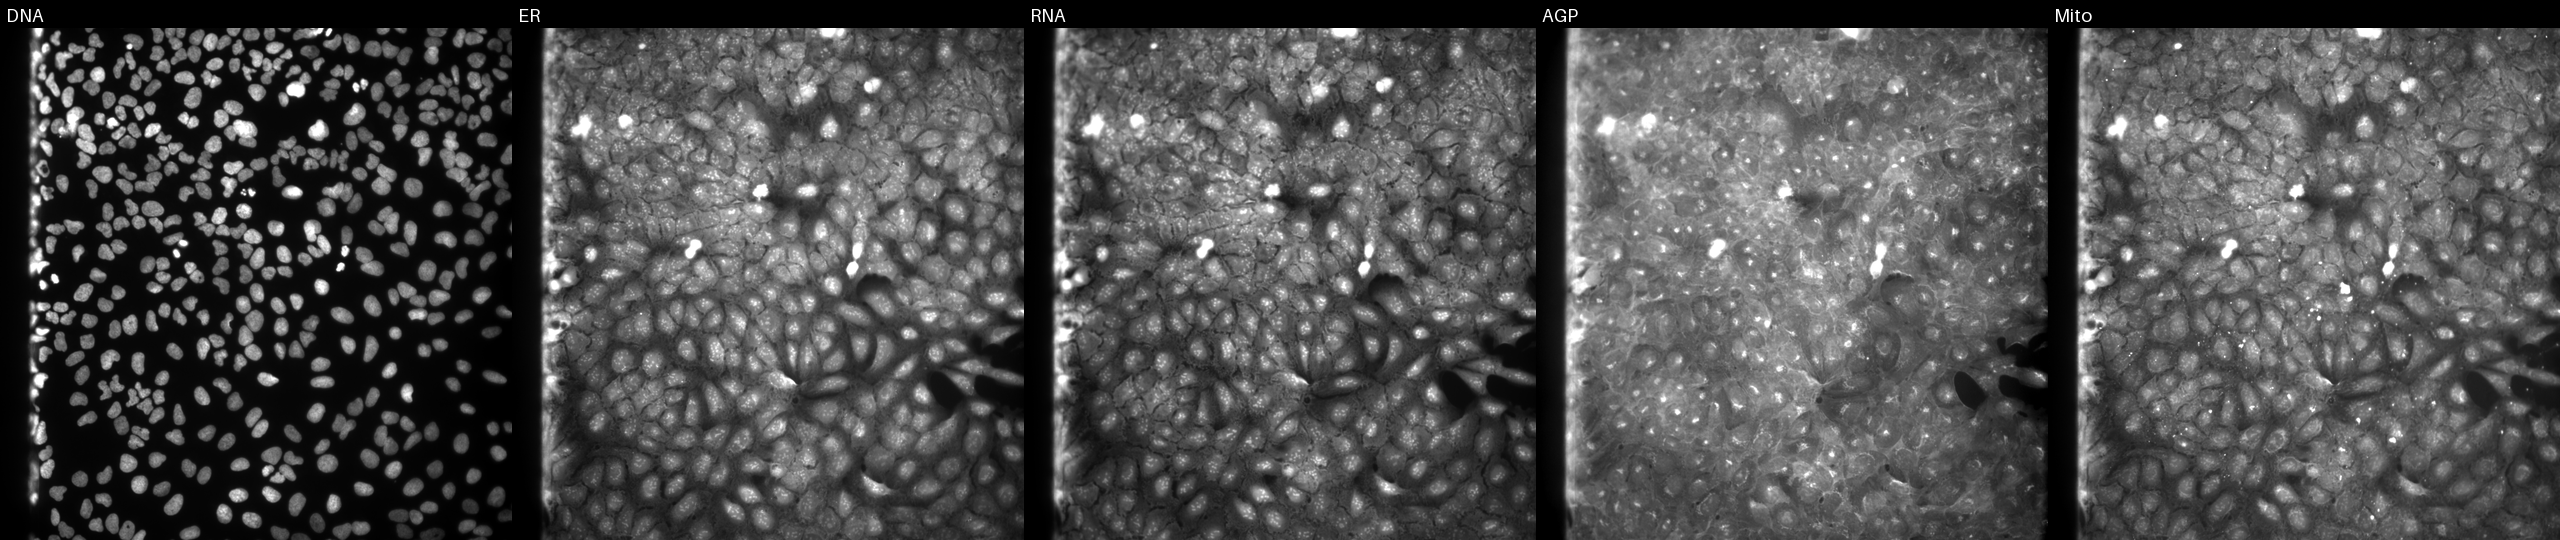
U2OS cells, Cell Painting assay, exposed to a small-molecule compound (JUMP id JCP2022_076364). Channels (left→right): DNA (nuclei); ER (endoplasmic reticulum); RNA (nucleoli and cytoplasmic RNA); AGP (actin cytoskeleton, Golgi, and plasma membrane); Mito (mitochondria). Each panel is percentile-stretched 16-bit fluorescence. Source 9, plate GR00003382, well F07.